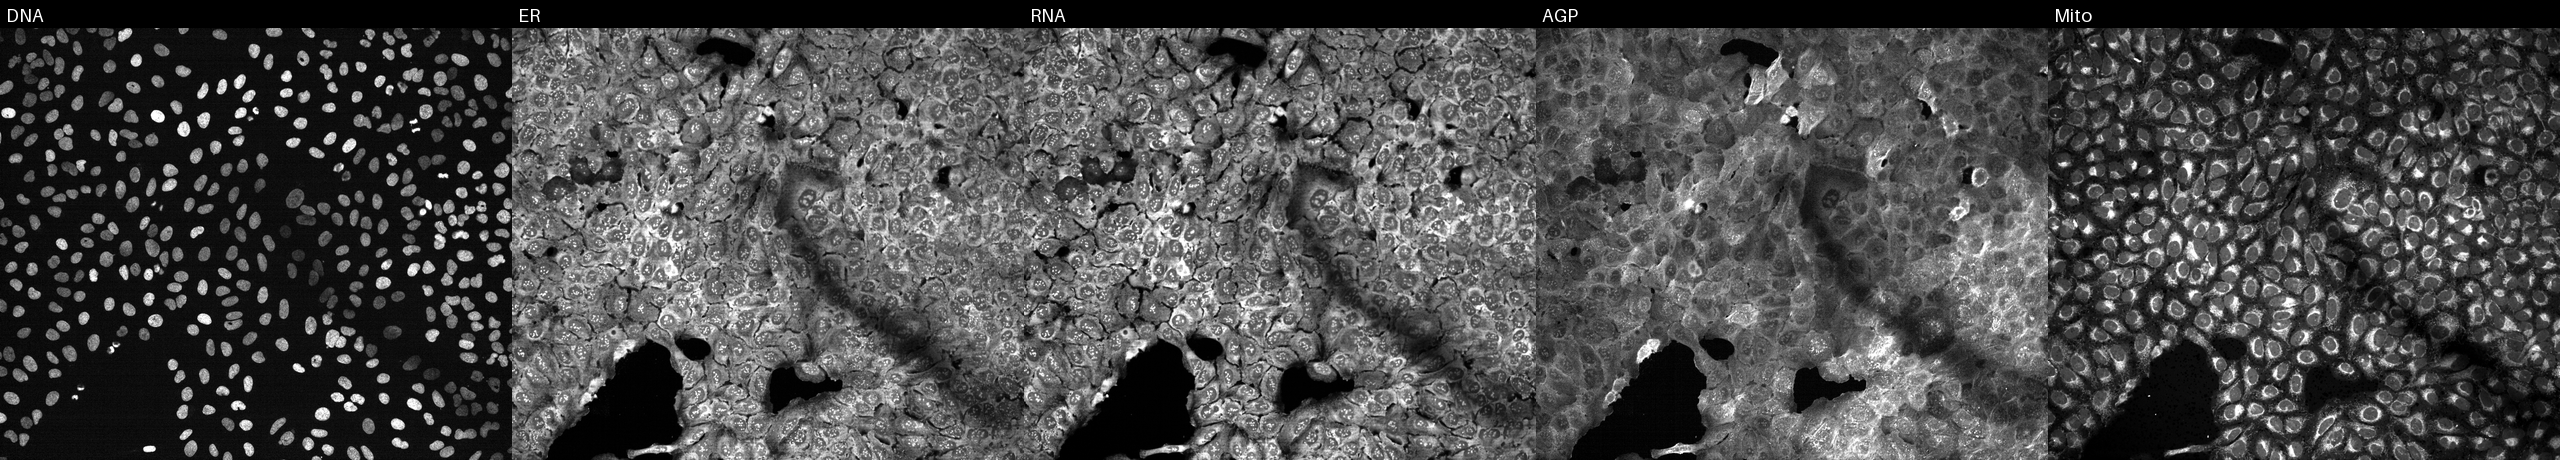
Five-channel Cell Painting image of U2OS cells treated with aloxistatin (positive-control compound). Channels (left→right): DNA, ER, RNA, AGP, and Mito.